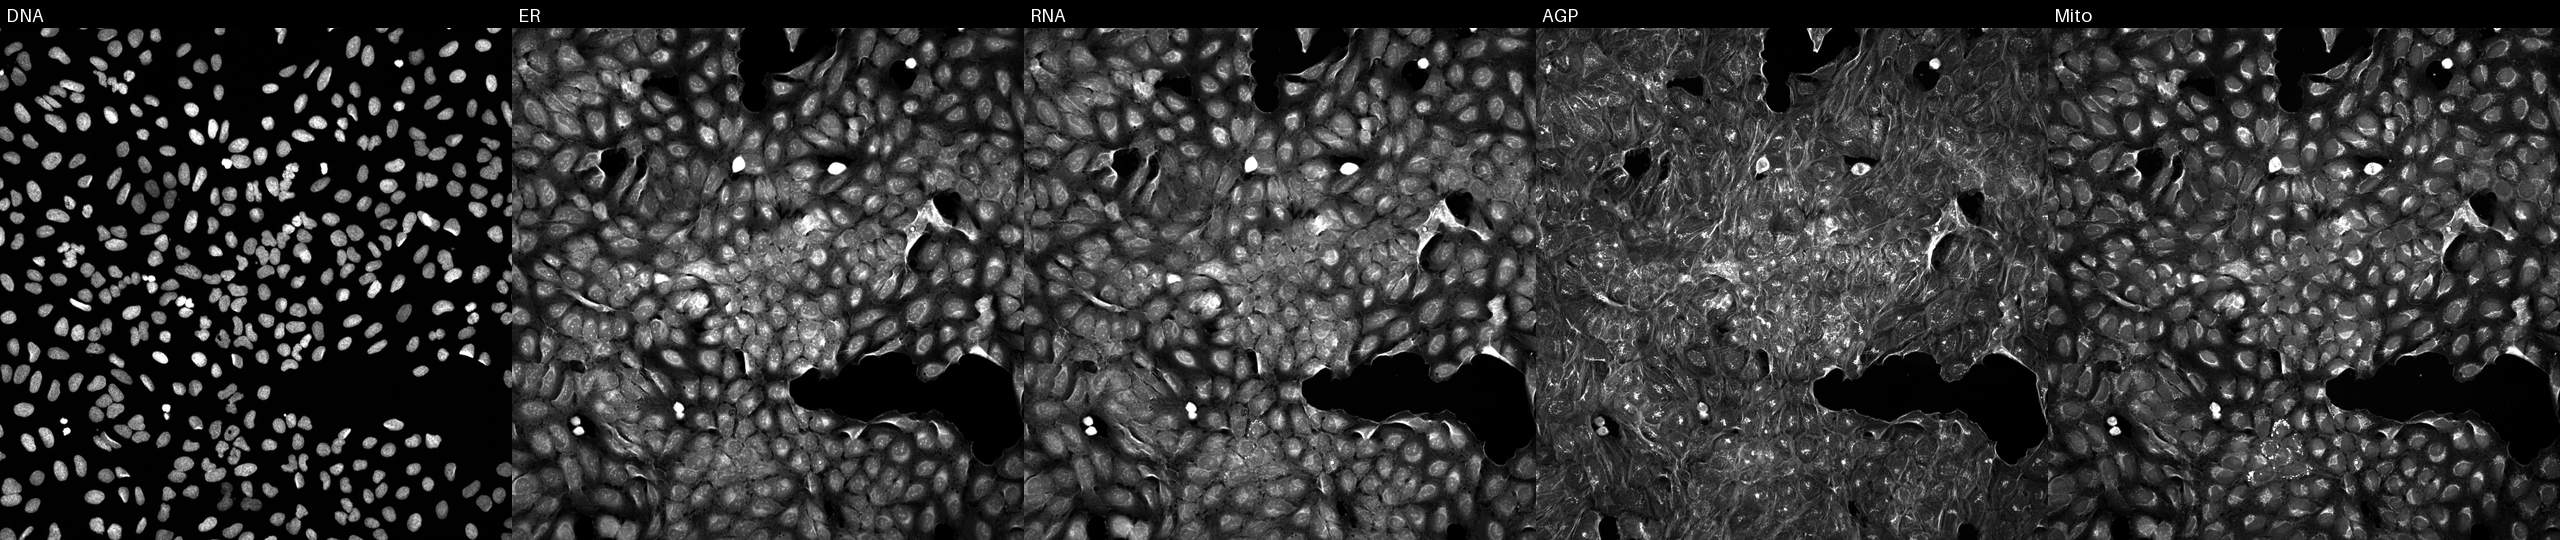
High-content fluorescence microscopy (Cell Painting). Cell line: U2OS. Perturbation: treated with a small-molecule compound (InChIKey VTBHVWPSXQQOCN-UHFFFAOYSA-N) [SMILES: Cc1noc(C)c1NC(=O)Cc1ccc2c(c1)CCO2] (JUMP id JCP2022_096103). Panels show, left to right, DNA, ER, RNA, AGP, and Mito.